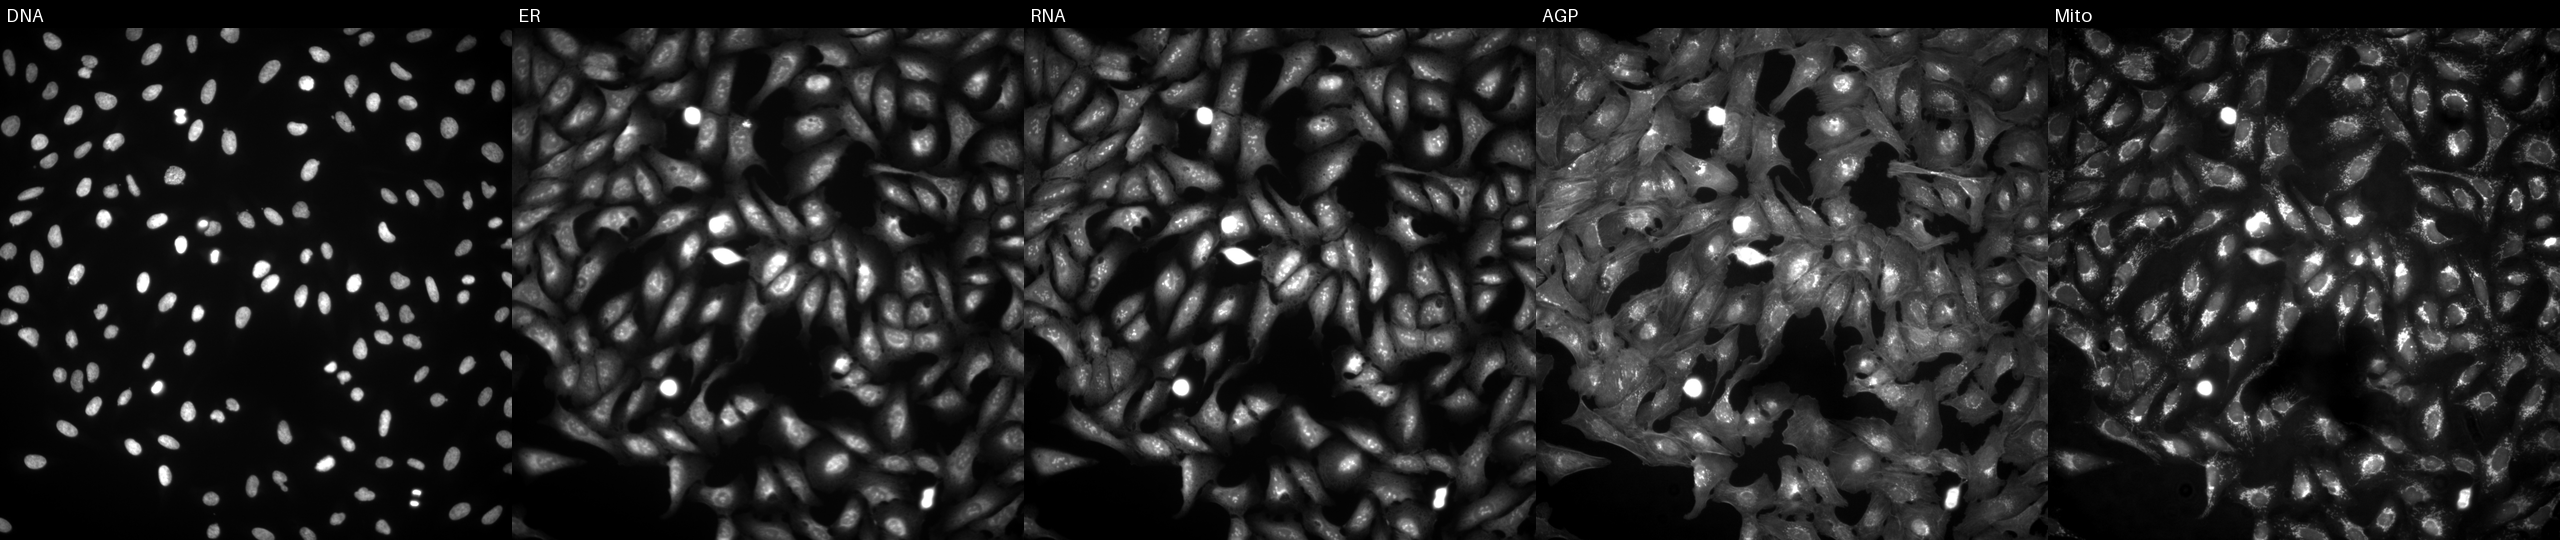
U2OS cells, Cell Painting assay, transduced with an ORF construct for CDADC1. Channels (left→right): DNA (nuclei); ER (endoplasmic reticulum); RNA (nucleoli and cytoplasmic RNA); AGP (actin cytoskeleton, Golgi, and plasma membrane); Mito (mitochondria). Each panel is percentile-stretched 16-bit fluorescence.